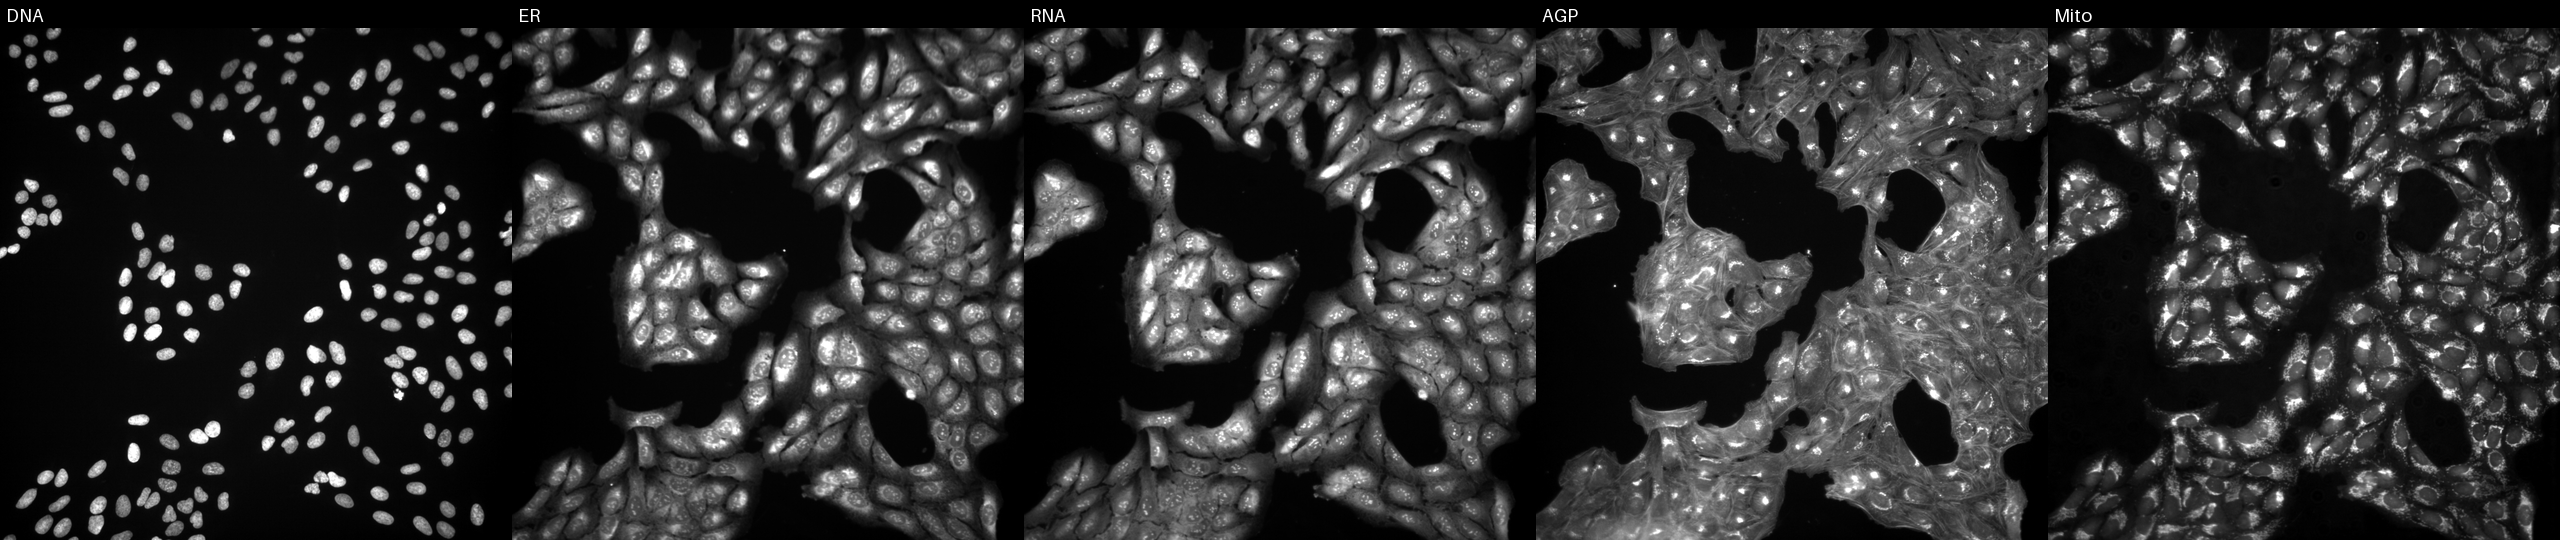
U2OS cells, Cell Painting assay, perturbed with a small-molecule compound (InChIKey JUUFBMODXQKSTD-UHFFFAOYSA-N). From left to right: Hoechst 33342, concanavalin A, SYTO 14, phalloidin and WGA, MitoTracker. Each panel is percentile-stretched 16-bit fluorescence.